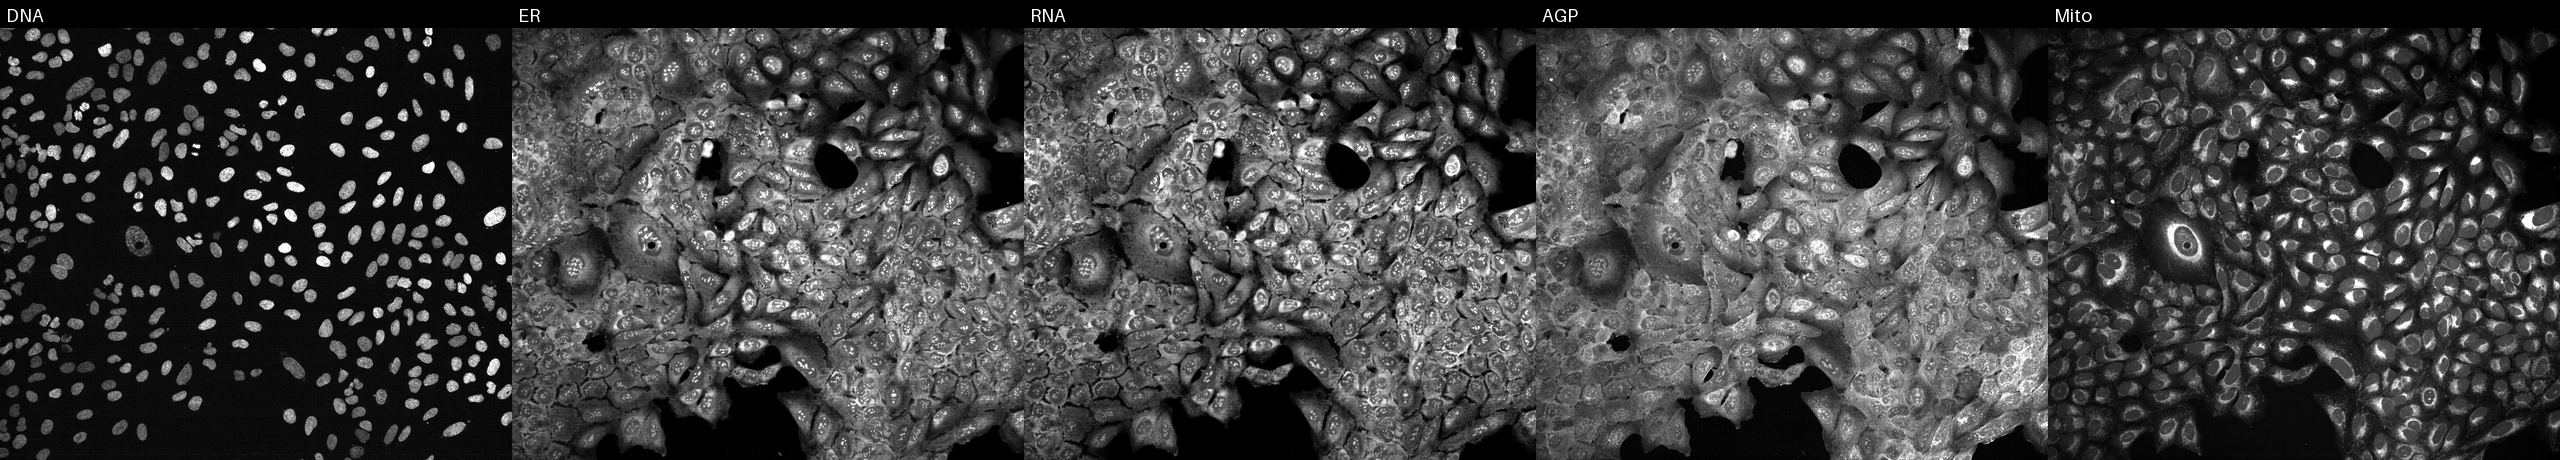
Five-channel Cell Painting image of U2OS cells following CRISPR knockout of CA1 (JUMP id JCP2022_800971). Channels (left→right): DNA (nuclei); ER (endoplasmic reticulum); RNA (nucleoli and cytoplasmic RNA); AGP (actin cytoskeleton, Golgi, and plasma membrane); Mito (mitochondria). Source 13, plate CP-CC9-R4-03, well L08.